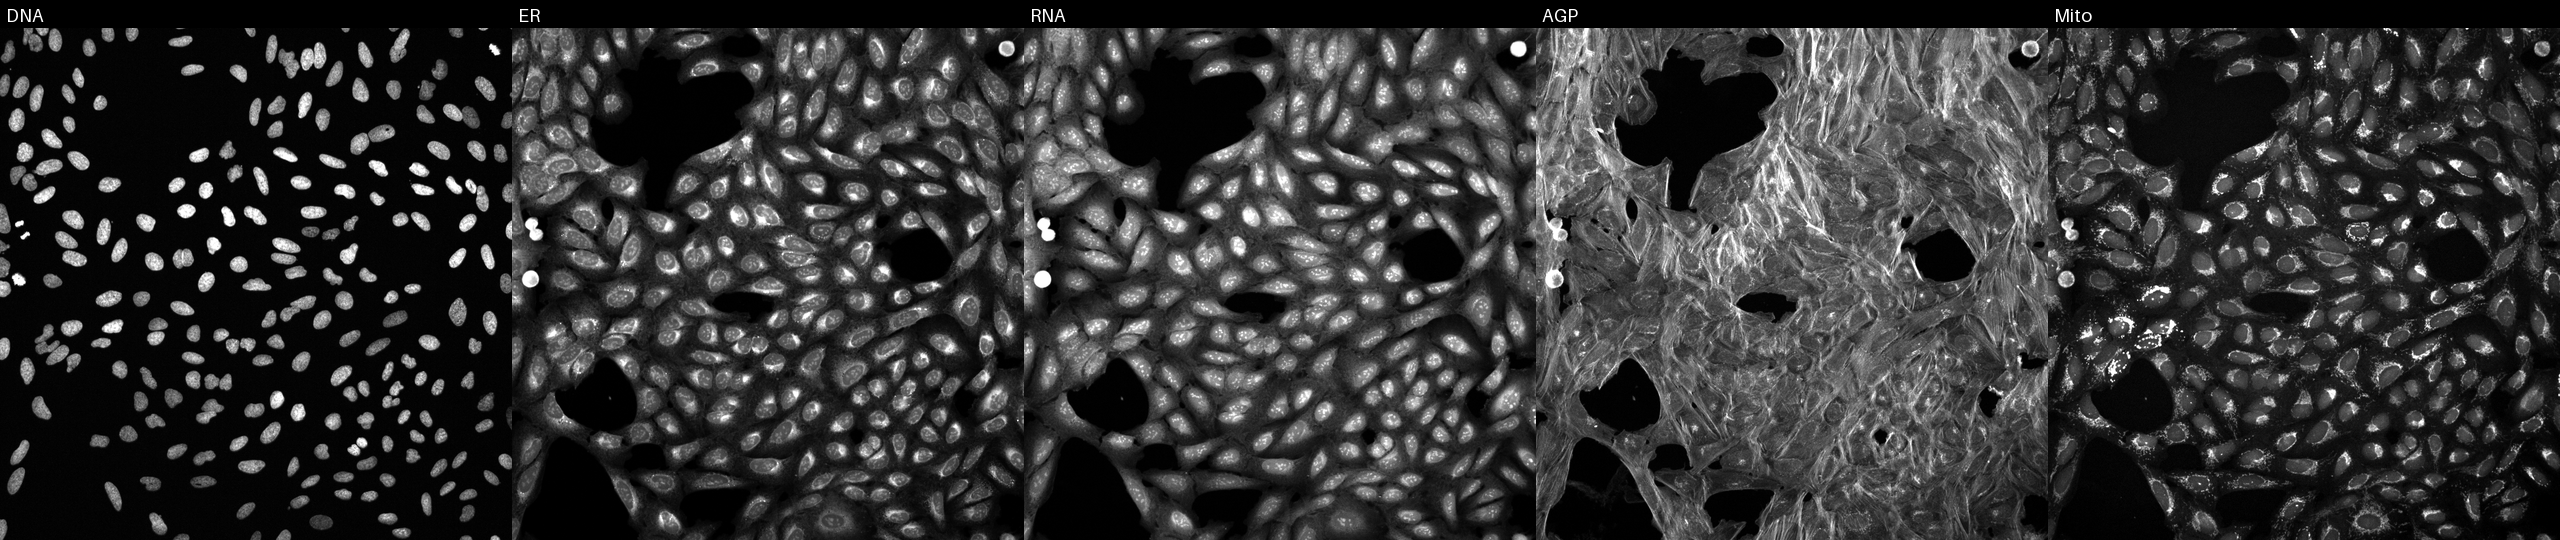
High-content fluorescence microscopy (Cell Painting). Cell line: U2OS. Perturbation: treated with DMSO vehicle only (negative control) (JUMP id JCP2022_033924). Channels (left→right): DNA, ER, RNA, AGP, and Mito.